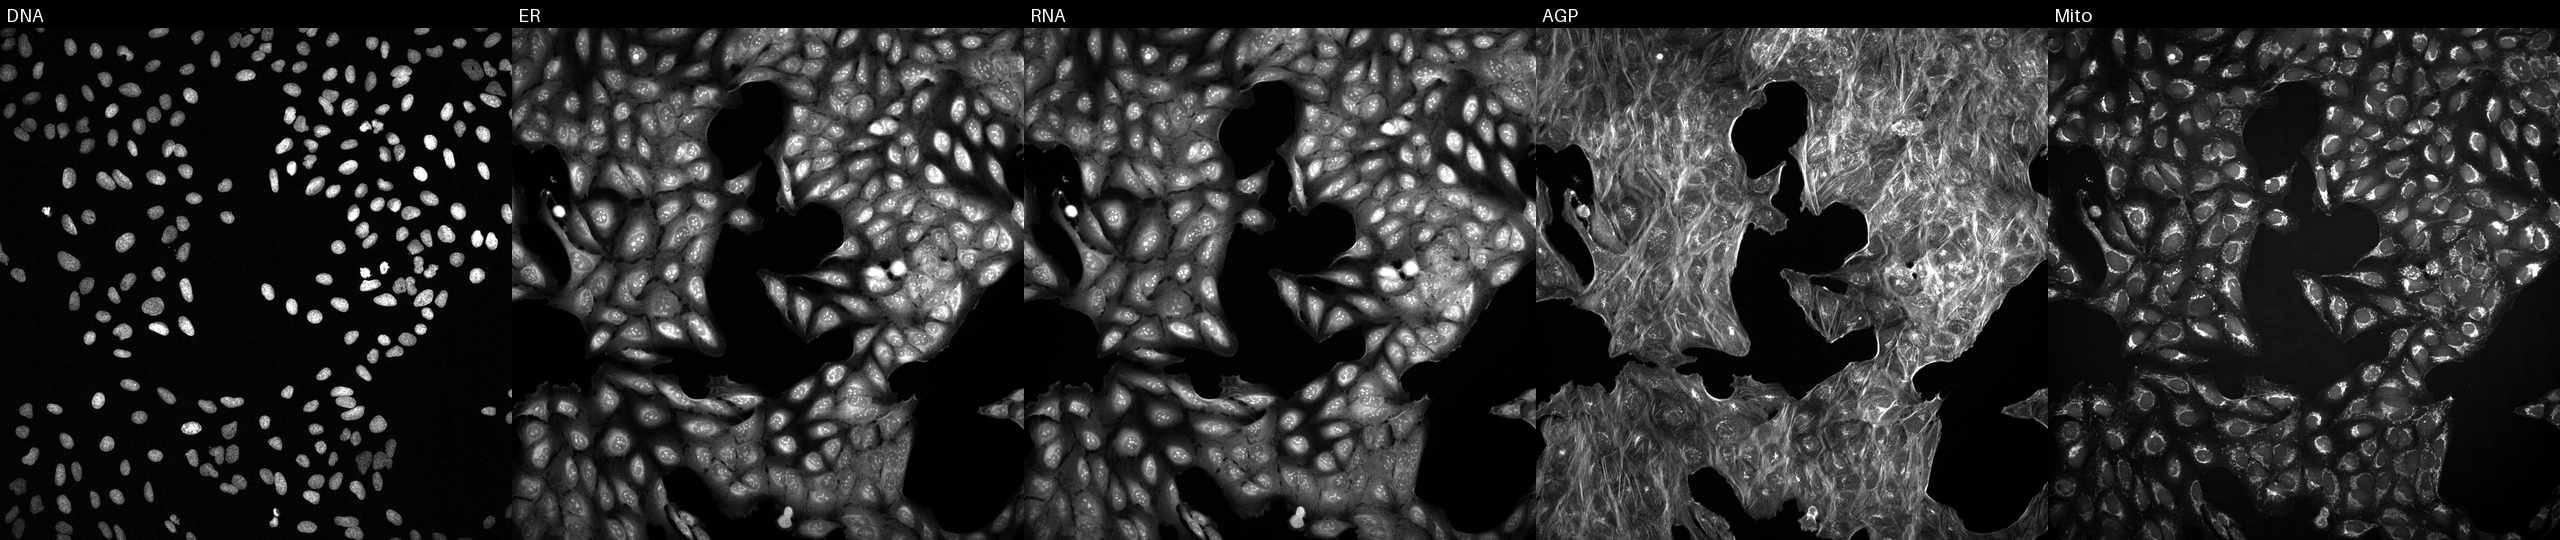
JUMP Cell Painting — COMPOUND plate. U2OS cells with an unidentified perturbation (not annotated in JUMP metadata). From left to right: Hoechst 33342, concanavalin A, SYTO 14, phalloidin and WGA, MitoTracker.